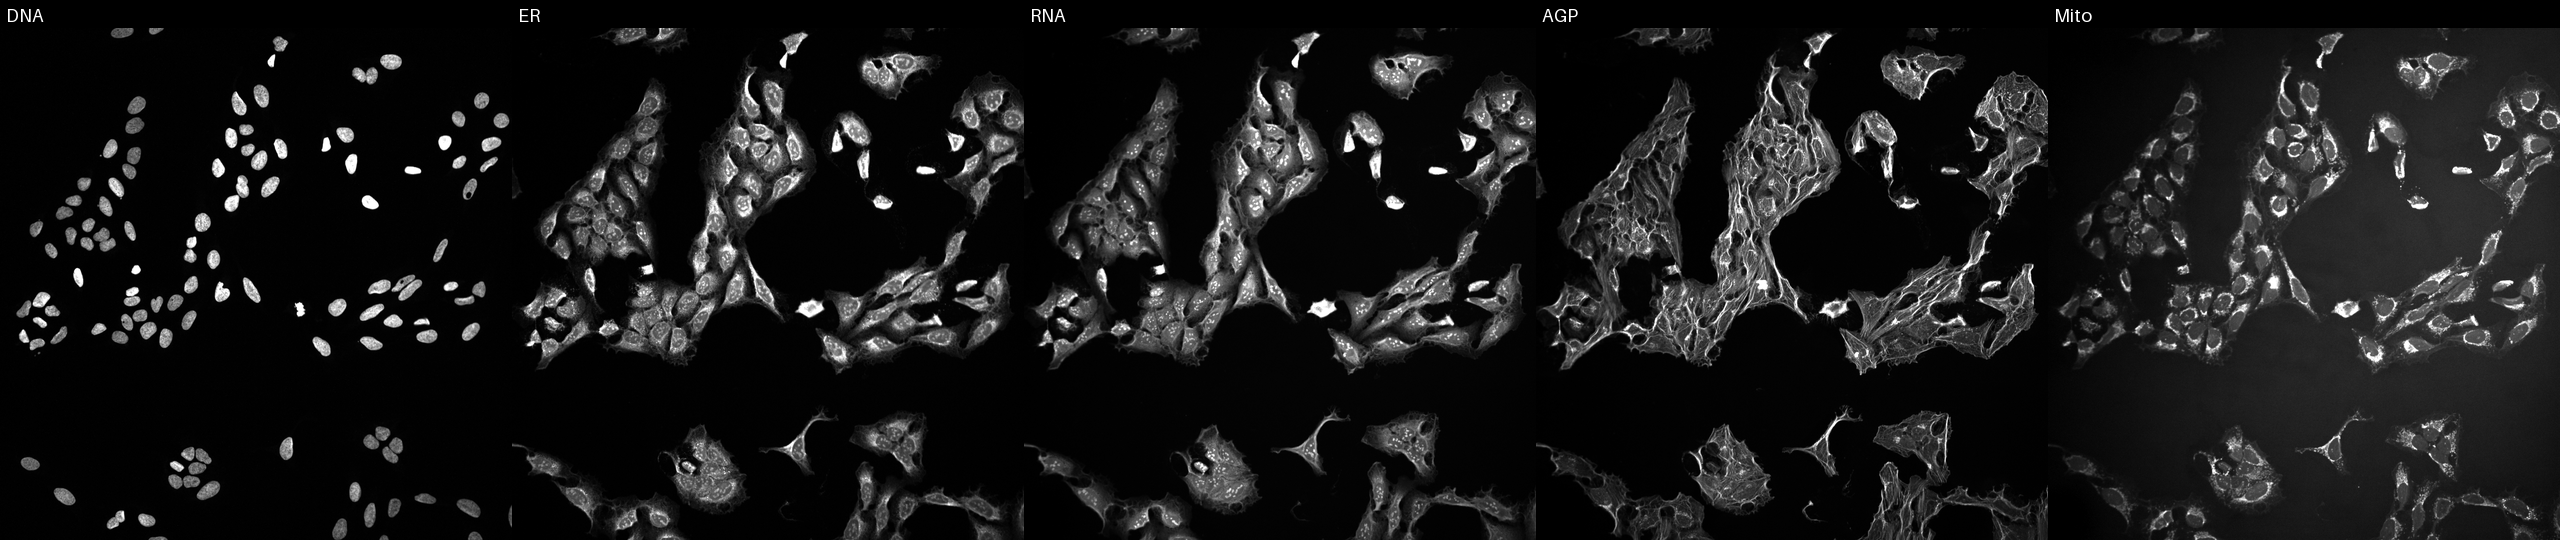
Five-channel Cell Painting image of U2OS cells perturbed with a small-molecule compound (InChIKey IKENVDNFQMCRTR-UHFFFAOYSA-N). Panels show, left to right, Hoechst 33342, concanavalin A, SYTO 14, phalloidin and WGA, MitoTracker. Source 10, plate Dest210727-153003, well N17.